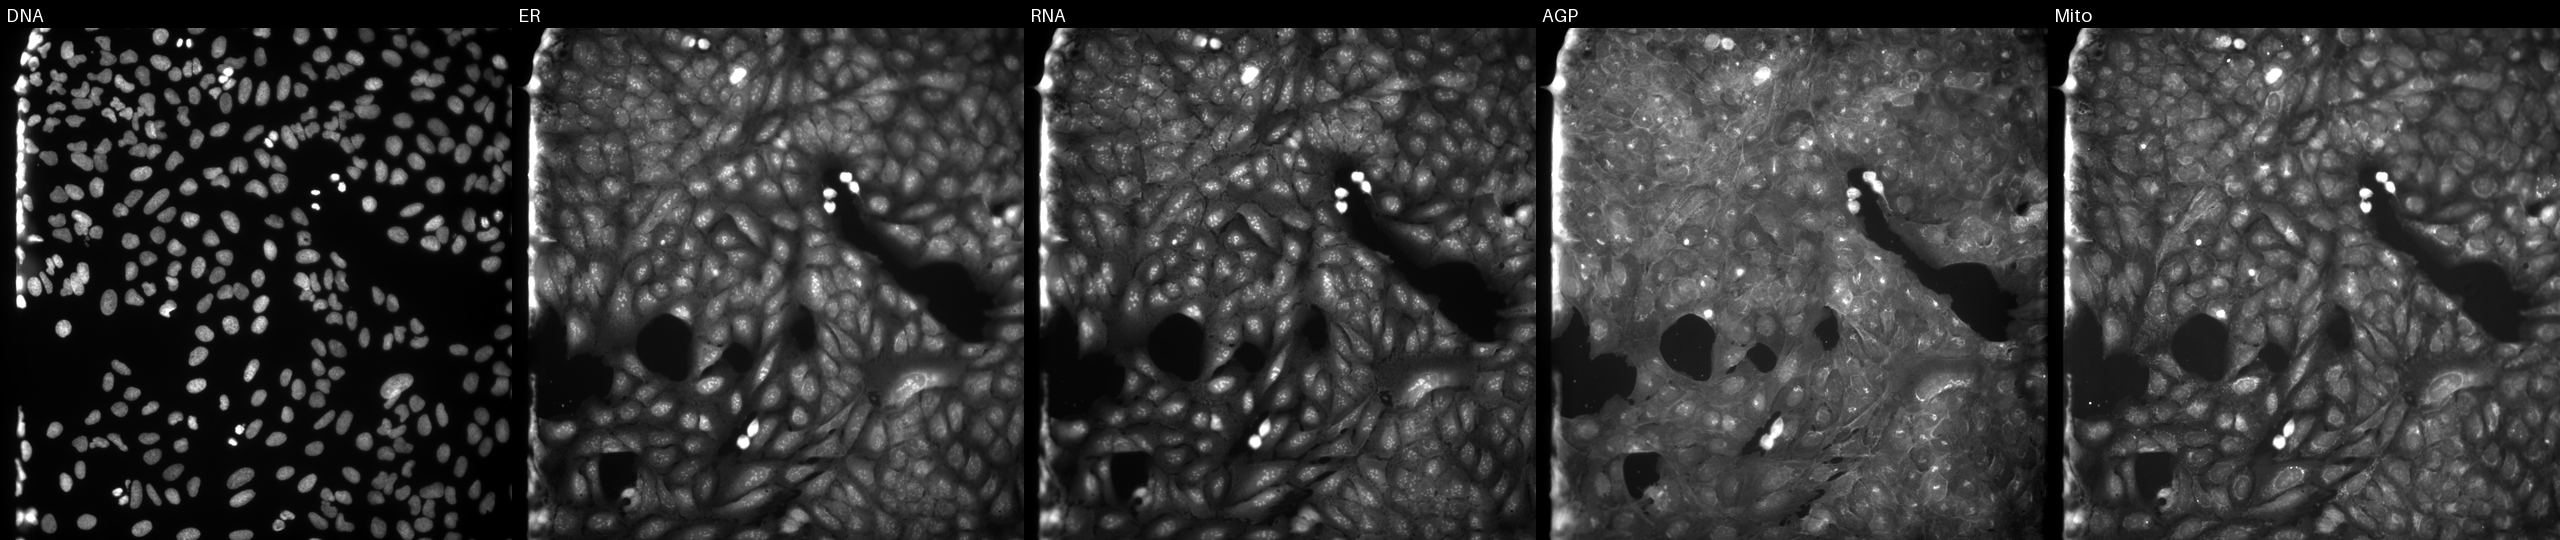
Five-channel Cell Painting image of U2OS cells treated with a small-molecule compound (InChIKey HNLZCIQAOLGEPC-UHFFFAOYSA-N) [SMILES: C=c1[nH]n(-c2ccccc2)c(=O)c1=Cc1ccc(OC(C)=O)cc1]. The five panels, left to right, show DNA (nuclei); ER (endoplasmic reticulum); RNA (nucleoli and cytoplasmic RNA); AGP (actin cytoskeleton, Golgi, and plasma membrane); Mito (mitochondria).